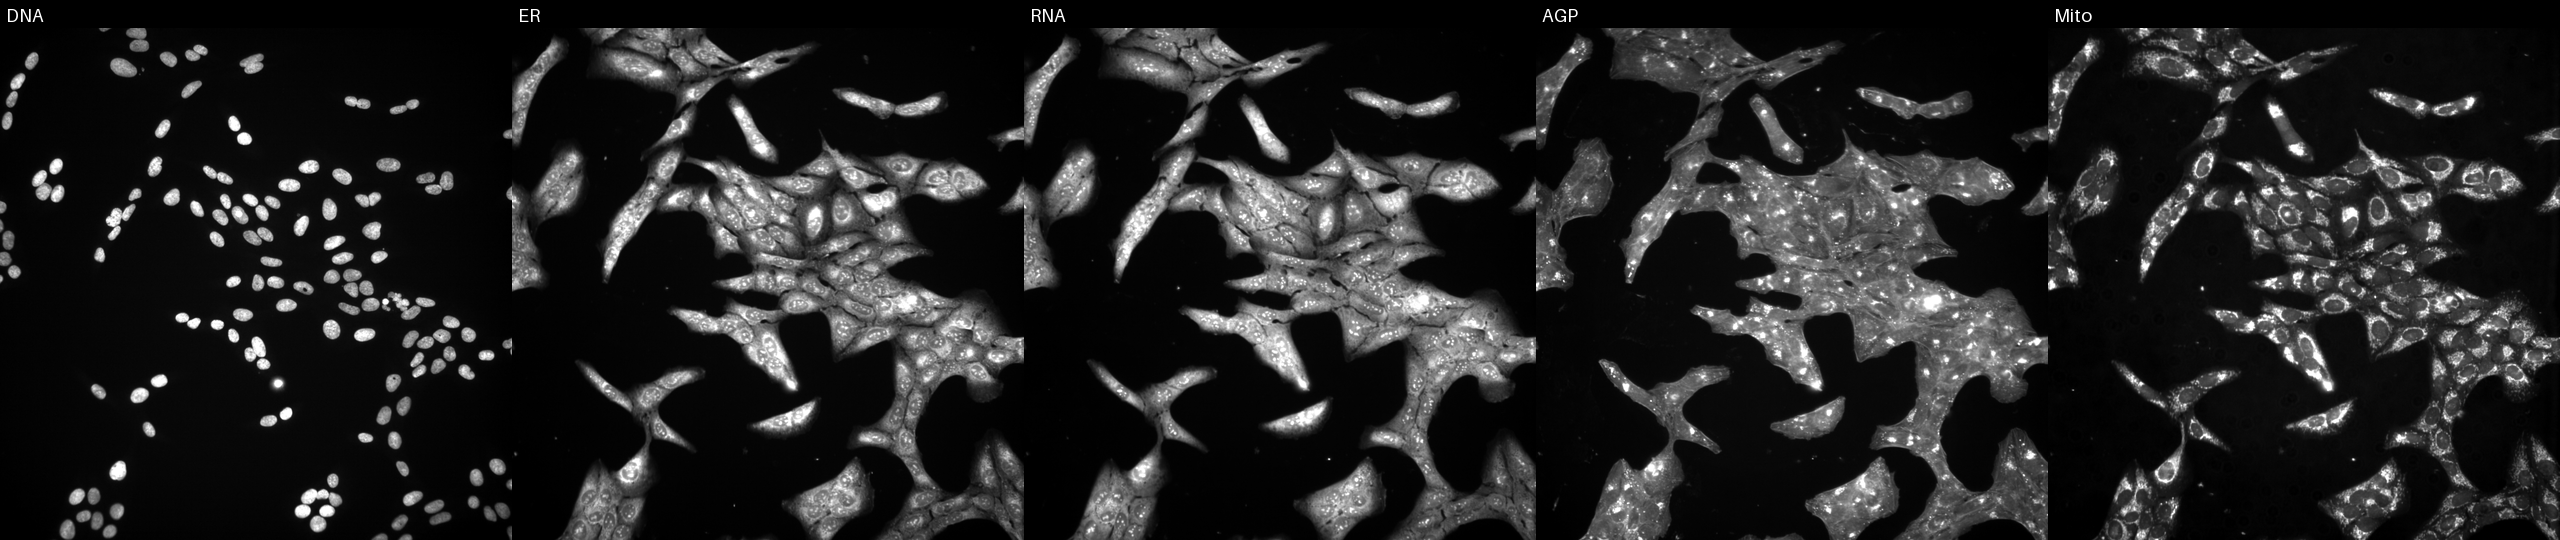
This image strip shows the five Cell Painting channels for a single field of U2OS cells treated with a small-molecule compound (InChIKey UXUQIRNFBFRPAC-UHFFFAOYSA-N) (JUMP id JCP2022_092256). Panels show, left to right, DNA, ER, RNA, AGP, and Mito.